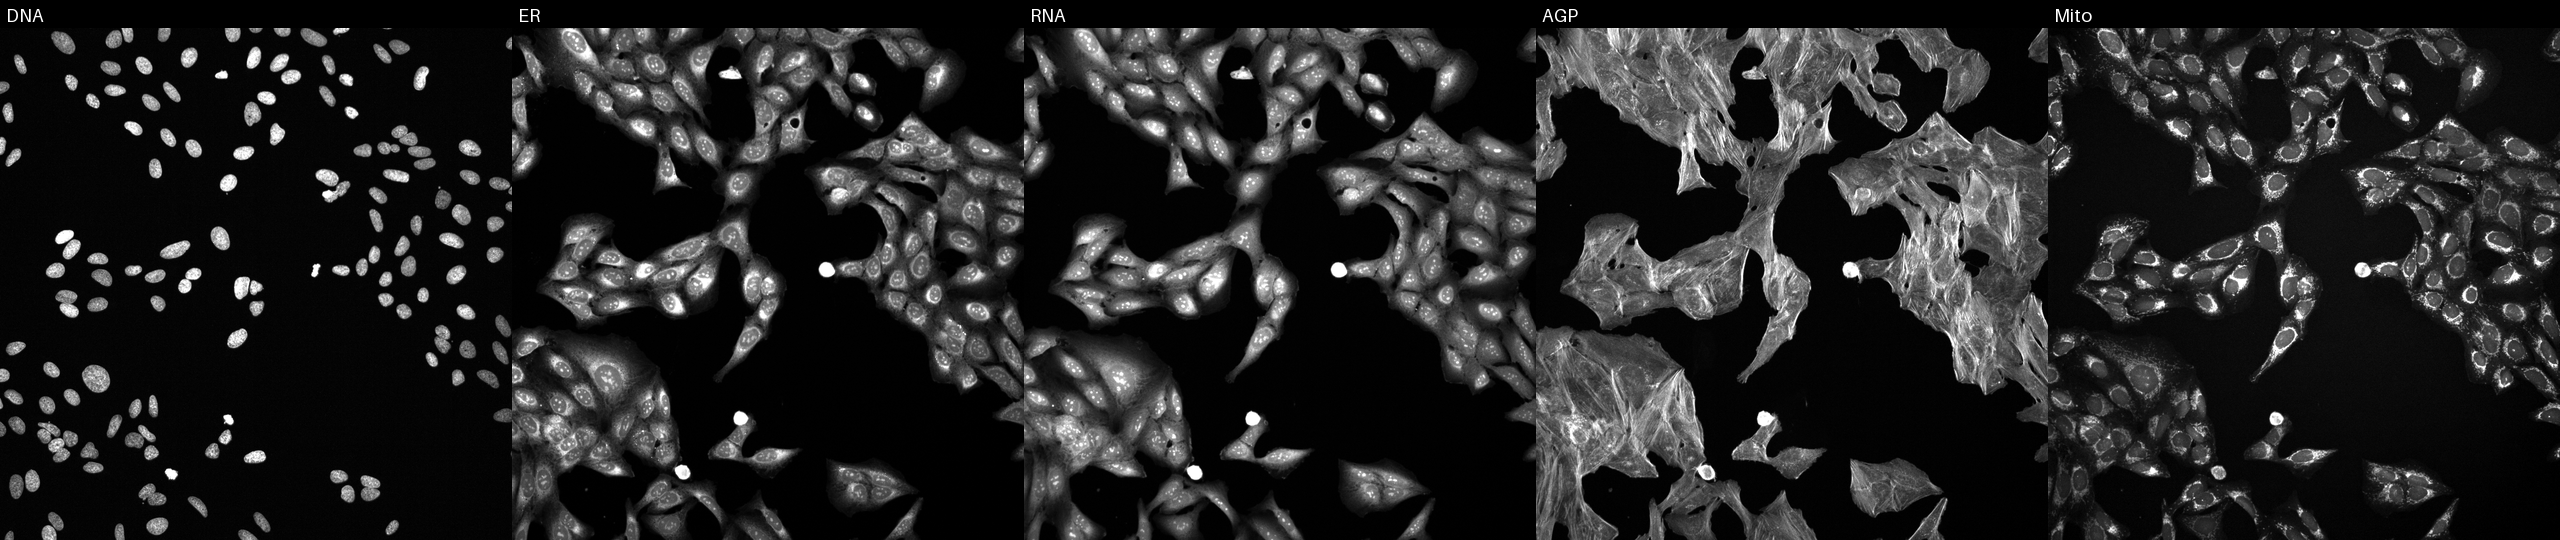
High-content fluorescence microscopy (Cell Painting). Cell line: U2OS. Perturbation: exposed to a small-molecule compound (InChIKey WYWHKKSPHMUBEB-UHFFFAOYSA-N). The five panels, left to right, show DNA, ER, RNA, AGP, and Mito. Source 6, plate 110000293081, well D20.